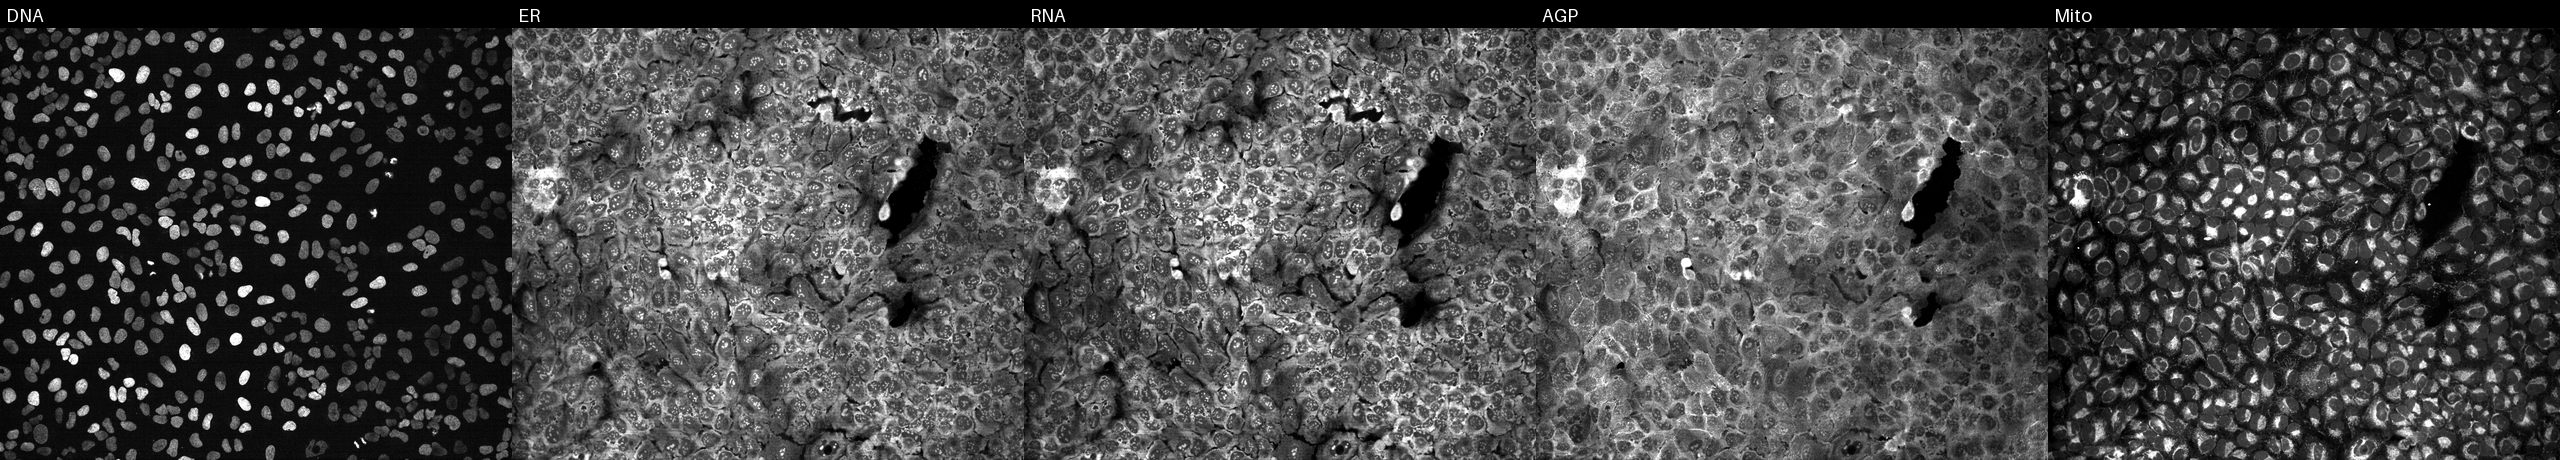
JUMP Cell Painting — CRISPR plate. U2OS cells following CRISPR knockout of B3GNT9 (JUMP id JCP2022_800787). Panels show, left to right, DNA, ER, RNA, AGP, and Mito. Source 13, plate CP-CC9-R3-01, well C18.